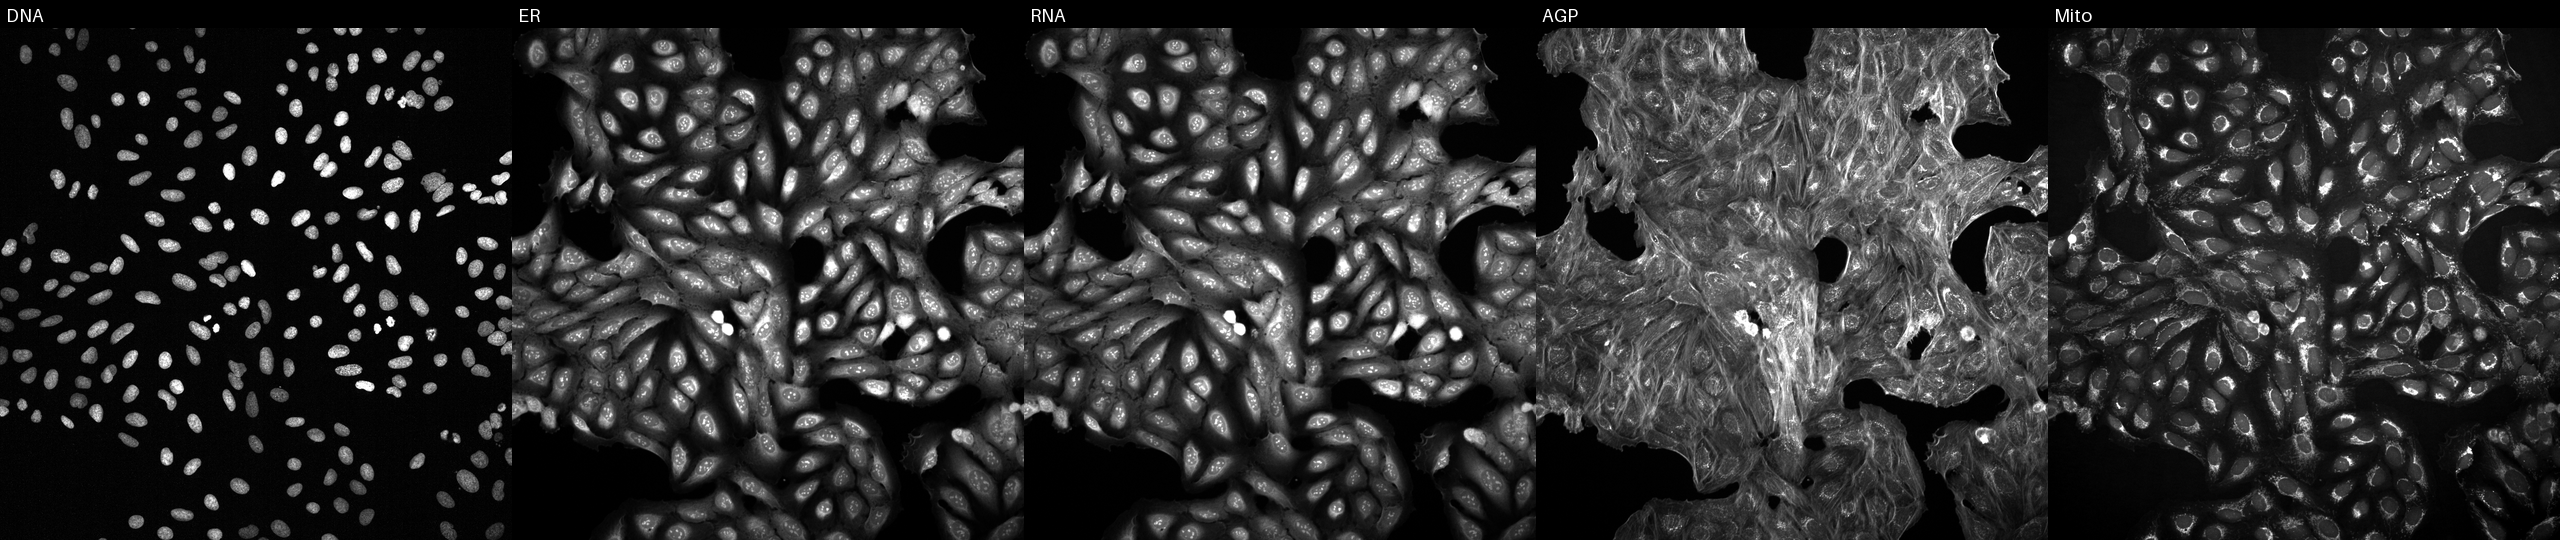
High-content fluorescence microscopy (Cell Painting). Cell line: U2OS. Perturbation: with an unidentified perturbation (not annotated in JUMP metadata). The five panels, left to right, show Hoechst 33342, concanavalin A, SYTO 14, phalloidin and WGA, MitoTracker.